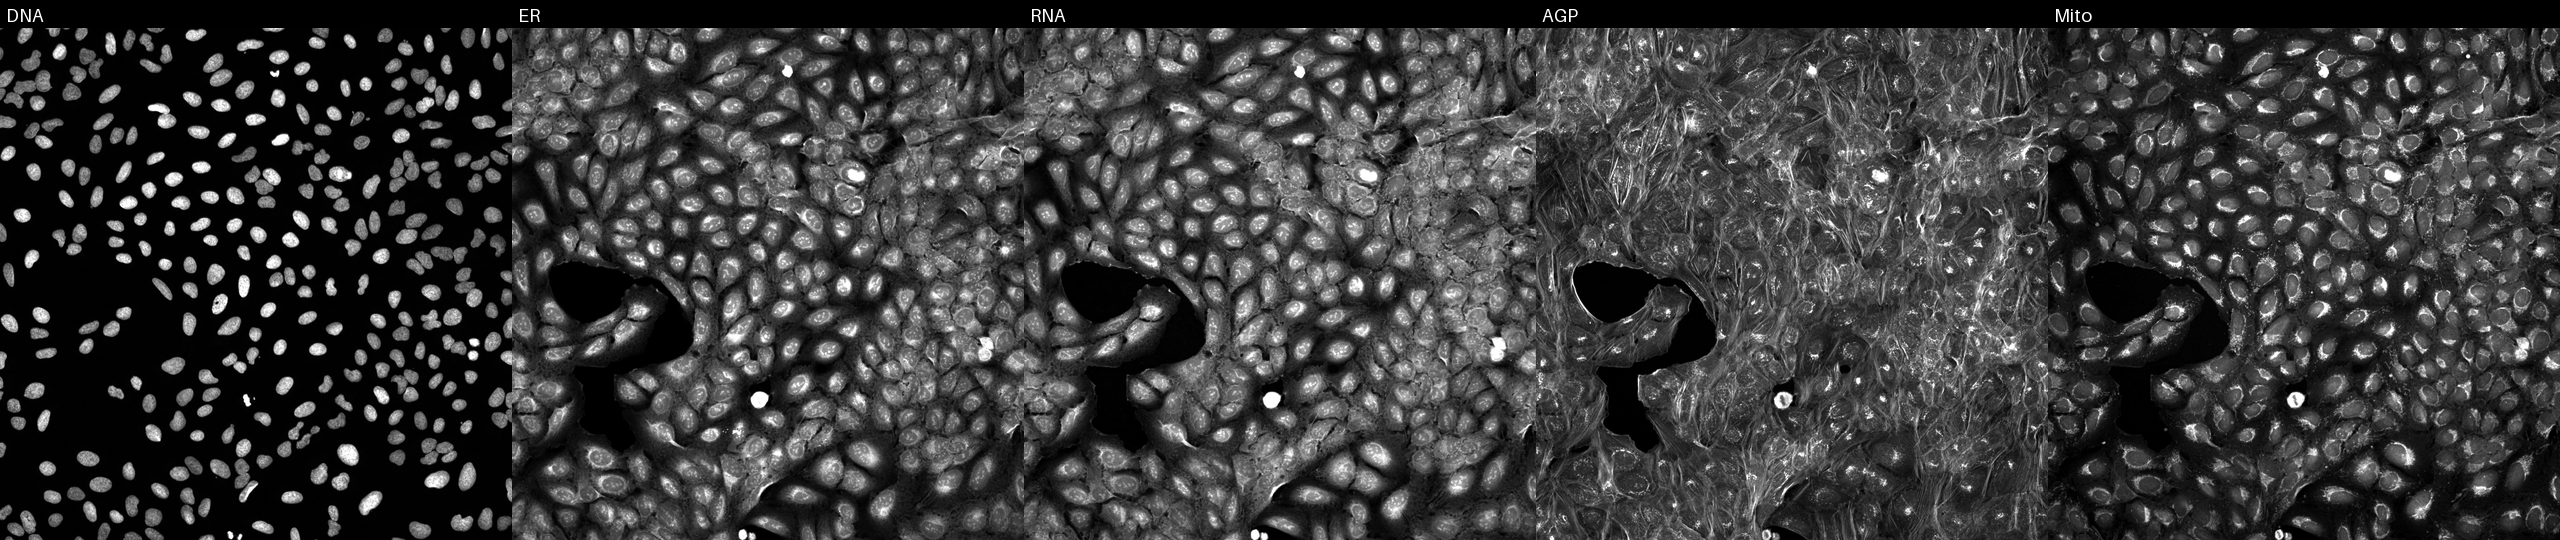
Five-channel Cell Painting image of U2OS cells exposed to a small-molecule compound (InChIKey LRRMQNGSYOUANY-UHFFFAOYSA-N). From left to right: DNA (nuclei); ER (endoplasmic reticulum); RNA (nucleoli and cytoplasmic RNA); AGP (actin cytoskeleton, Golgi, and plasma membrane); Mito (mitochondria). Source 5, plate ACPJUM032, well K19.